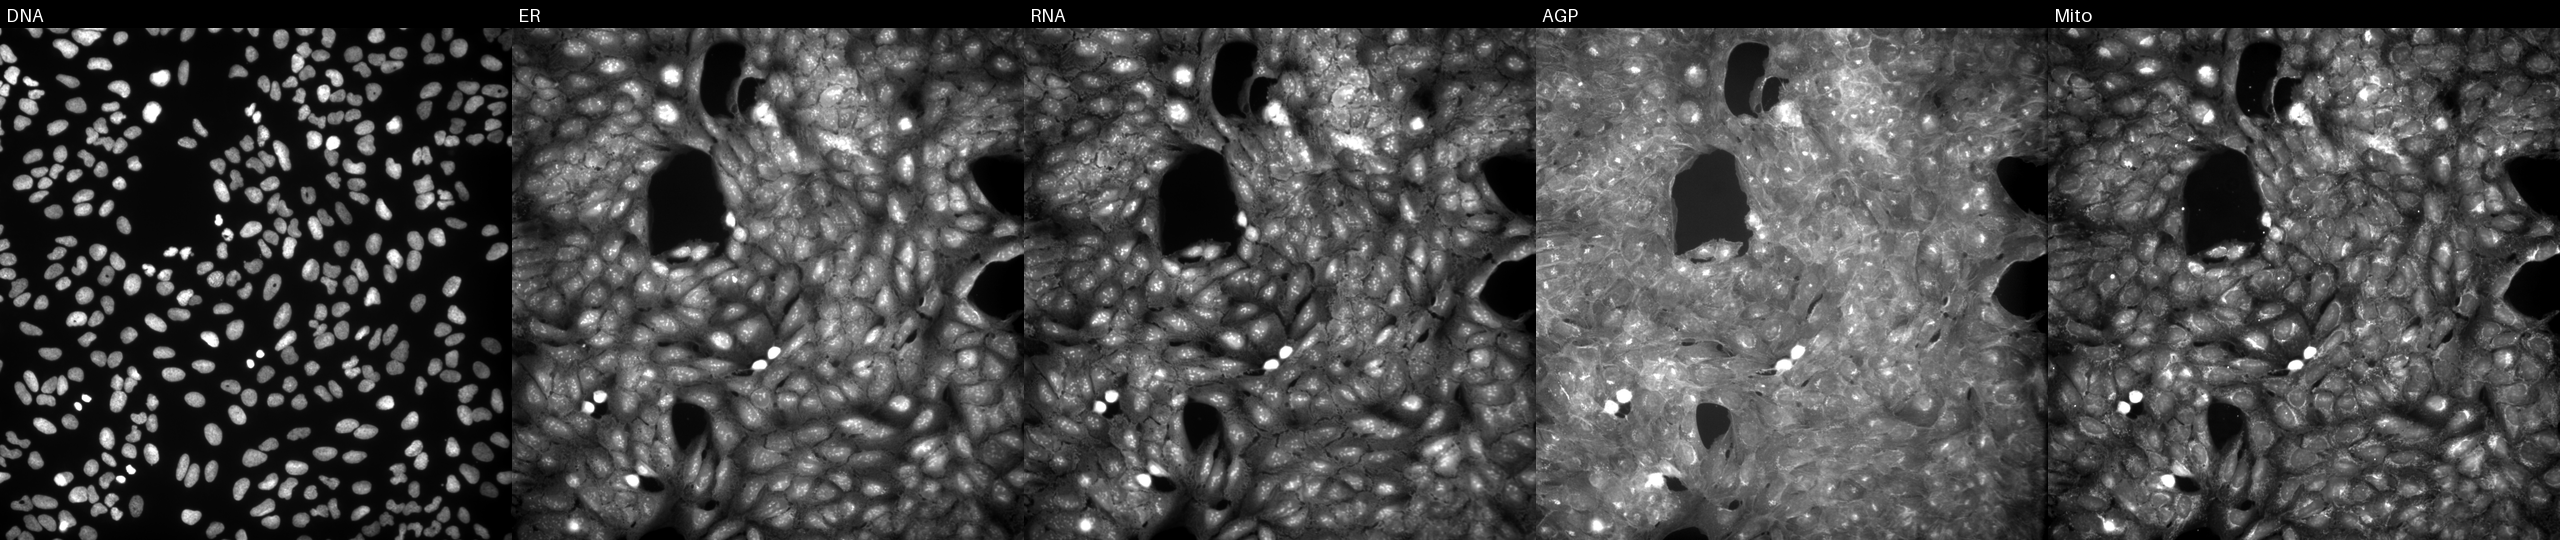
The five panels, left to right, show DNA, ER, RNA, AGP, and Mito. U2OS osteosarcoma cells exposed to a small-molecule compound (InChIKey HHFJDIHLPIEXBY-UHFFFAOYSA-N). Cell Painting assay, JUMP-CP dataset. Source 9, plate GR00003381, well D30.